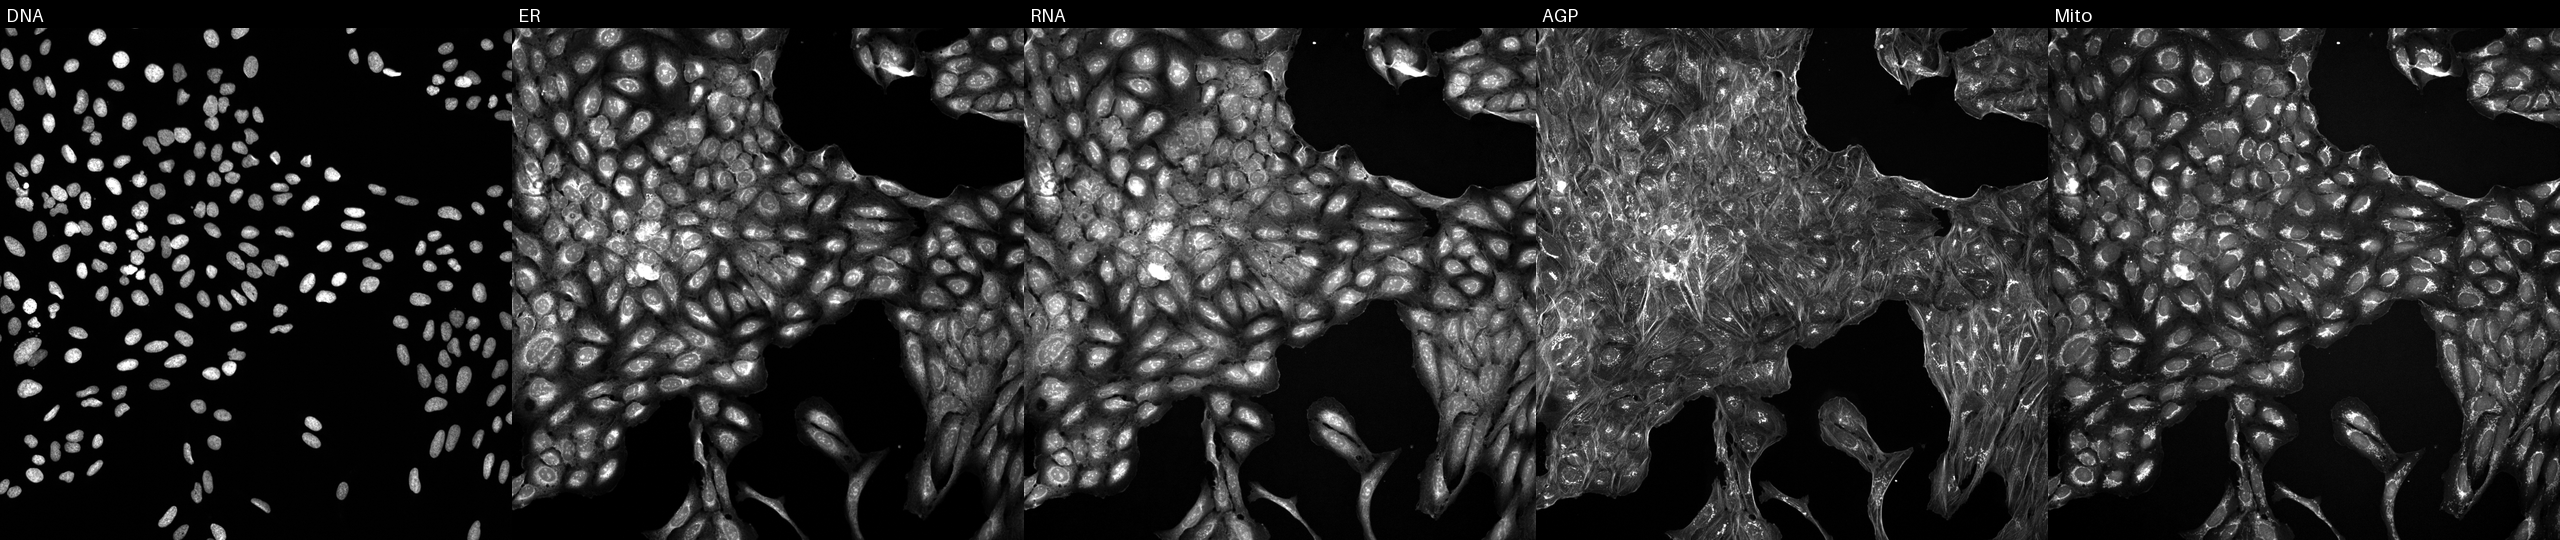
U2OS cells, Cell Painting assay, exposed to a small-molecule compound (InChIKey HAQDEJPEAKWAAM-UHFFFAOYSA-N). Panels show, left to right, Hoechst 33342, concanavalin A, SYTO 14, phalloidin and WGA, MitoTracker. Each panel is percentile-stretched 16-bit fluorescence.